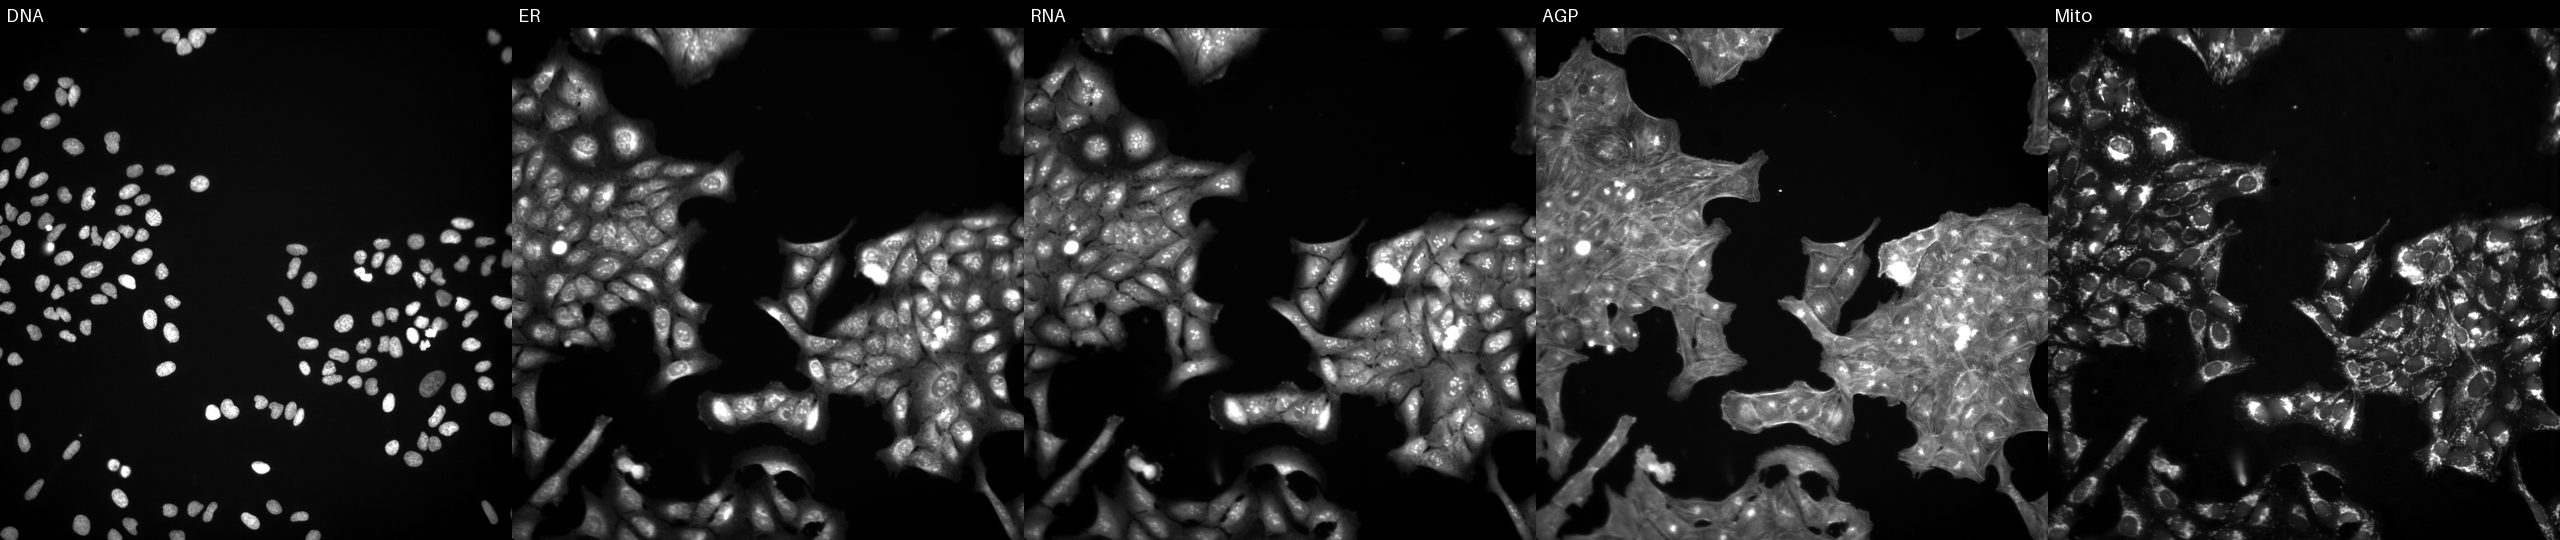
High-content fluorescence microscopy (Cell Painting). Cell line: U2OS. Perturbation: treated with a small-molecule compound (InChIKey GUUGZPSUOTWOMD-UHFFFAOYSA-N) (JUMP id JCP2022_027911). Panels show, left to right, Hoechst 33342, concanavalin A, SYTO 14, phalloidin and WGA, MitoTracker.